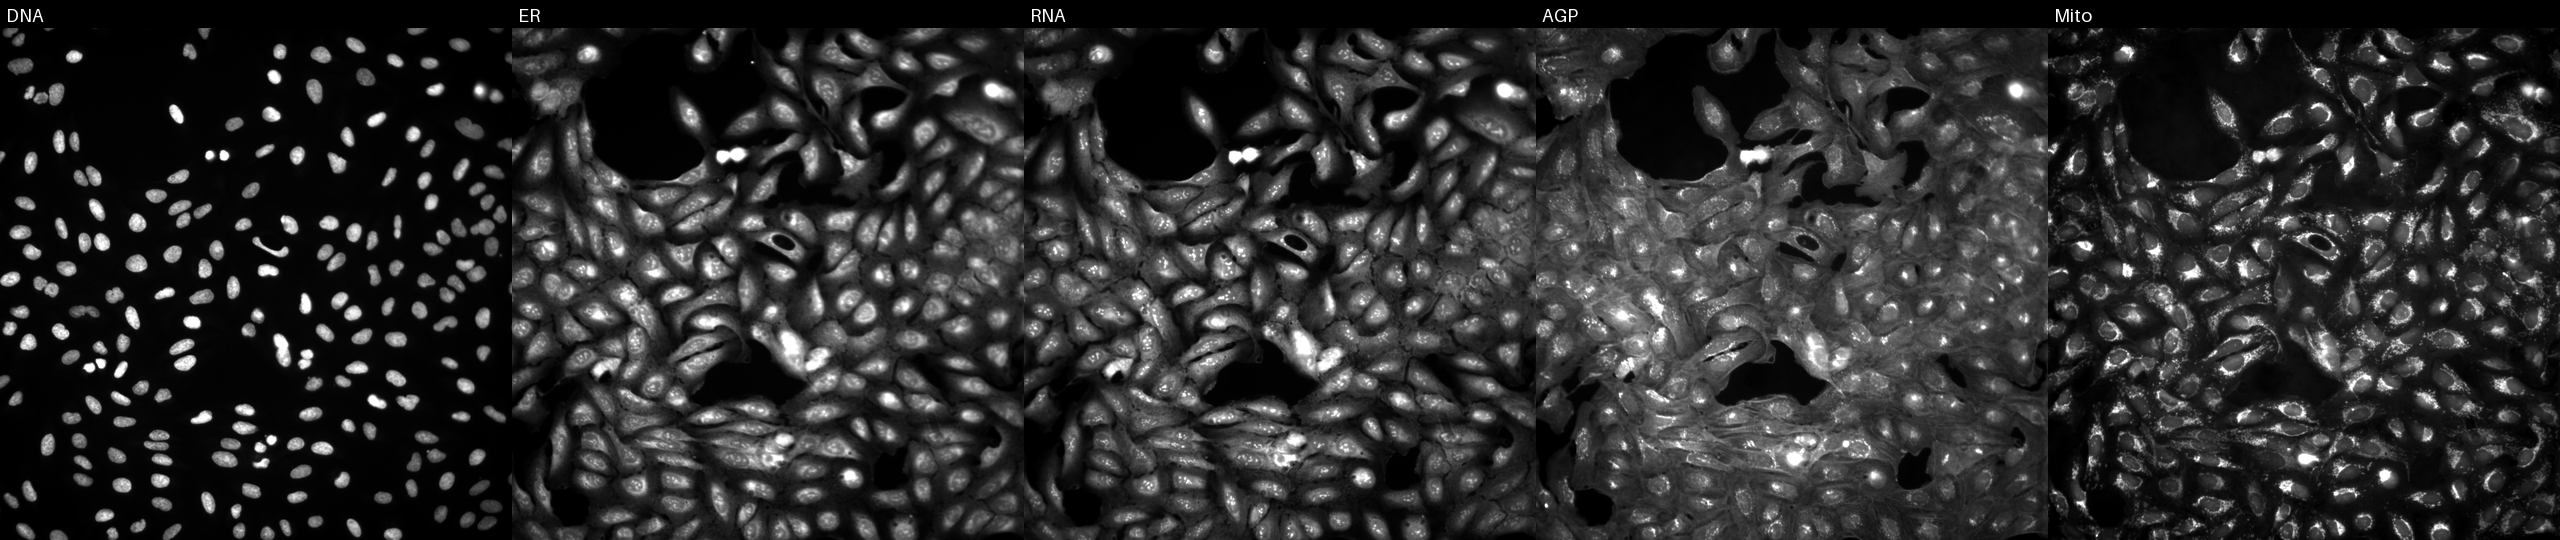
U2OS cells, Cell Painting assay, in an empty control well (no perturbation) (JUMP id JCP2022_999999). From left to right: Hoechst 33342, concanavalin A, SYTO 14, phalloidin and WGA, MitoTracker. Each panel is percentile-stretched 16-bit fluorescence.